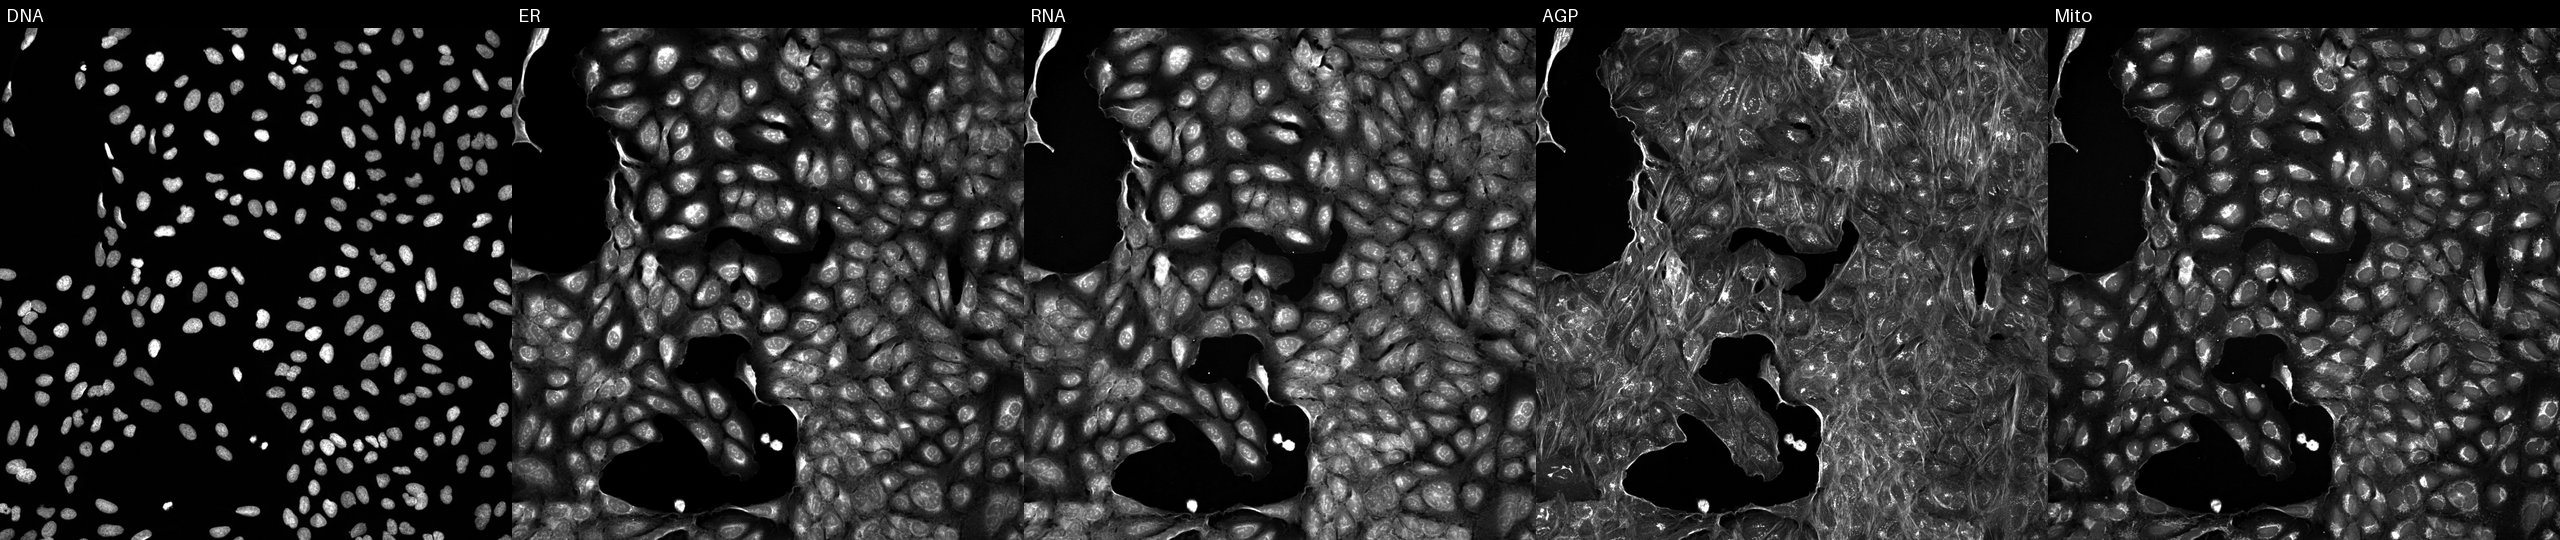
JUMP Cell Painting — TARGET2 plate. U2OS cells exposed to DMSO alone as a negative control (JUMP id JCP2022_033924). From left to right: DNA, ER, RNA, AGP, and Mito. Source 5, plate ACPJUM032, well I09.